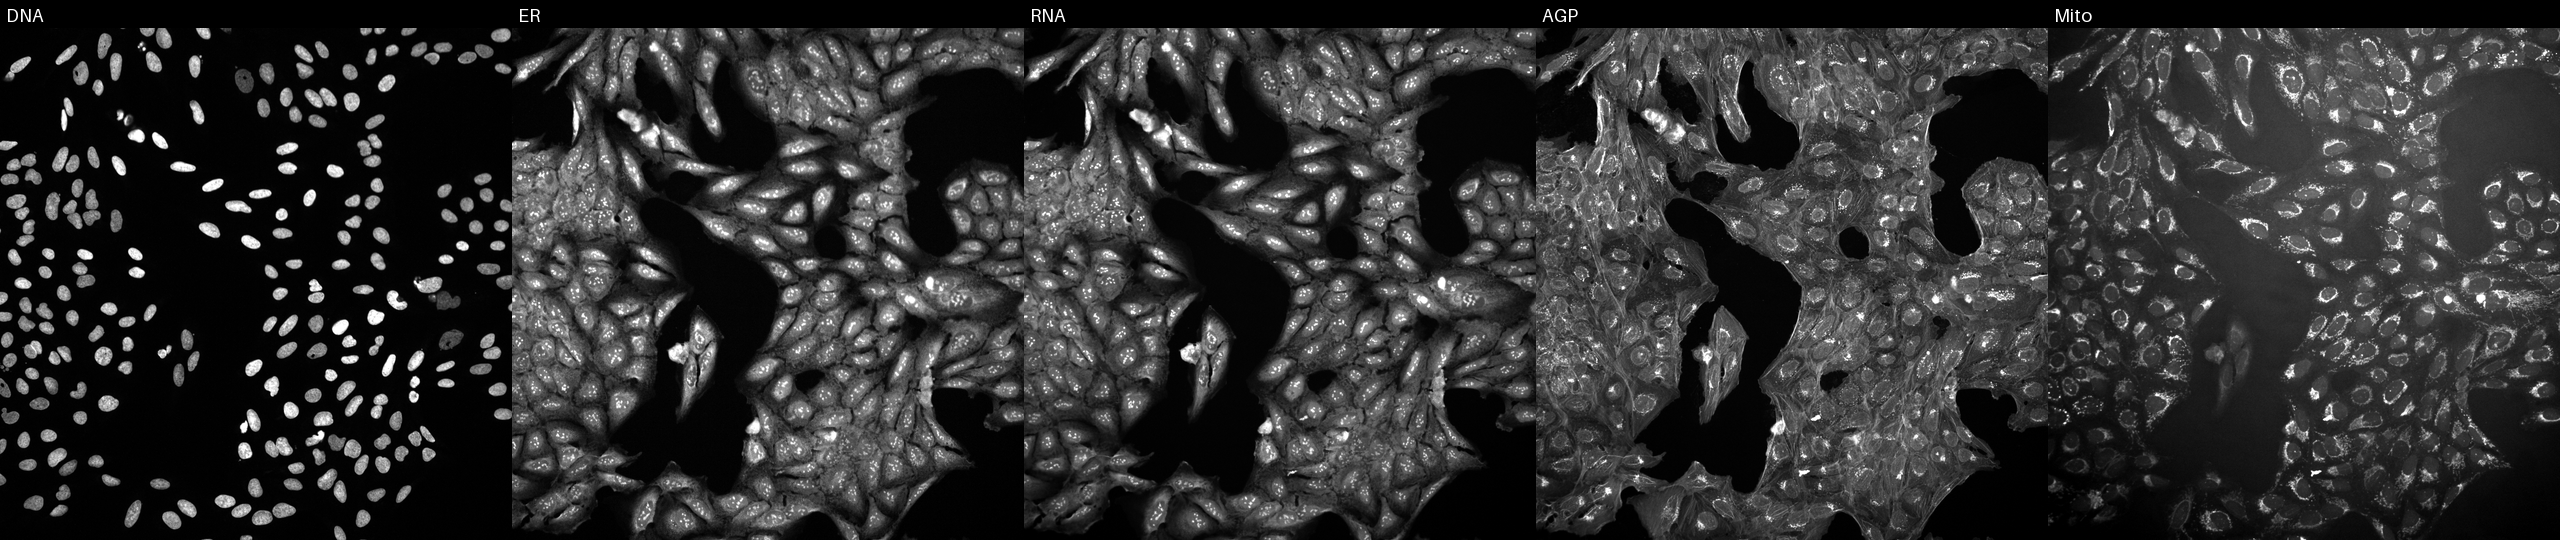
This image strip shows the five Cell Painting channels for a single field of U2OS cells exposed to a small-molecule compound (JUMP id JCP2022_077080). From left to right: DNA (nuclei); ER (endoplasmic reticulum); RNA (nucleoli and cytoplasmic RNA); AGP (actin cytoskeleton, Golgi, and plasma membrane); Mito (mitochondria). Source 10, plate Dest210531-152149, well B07.